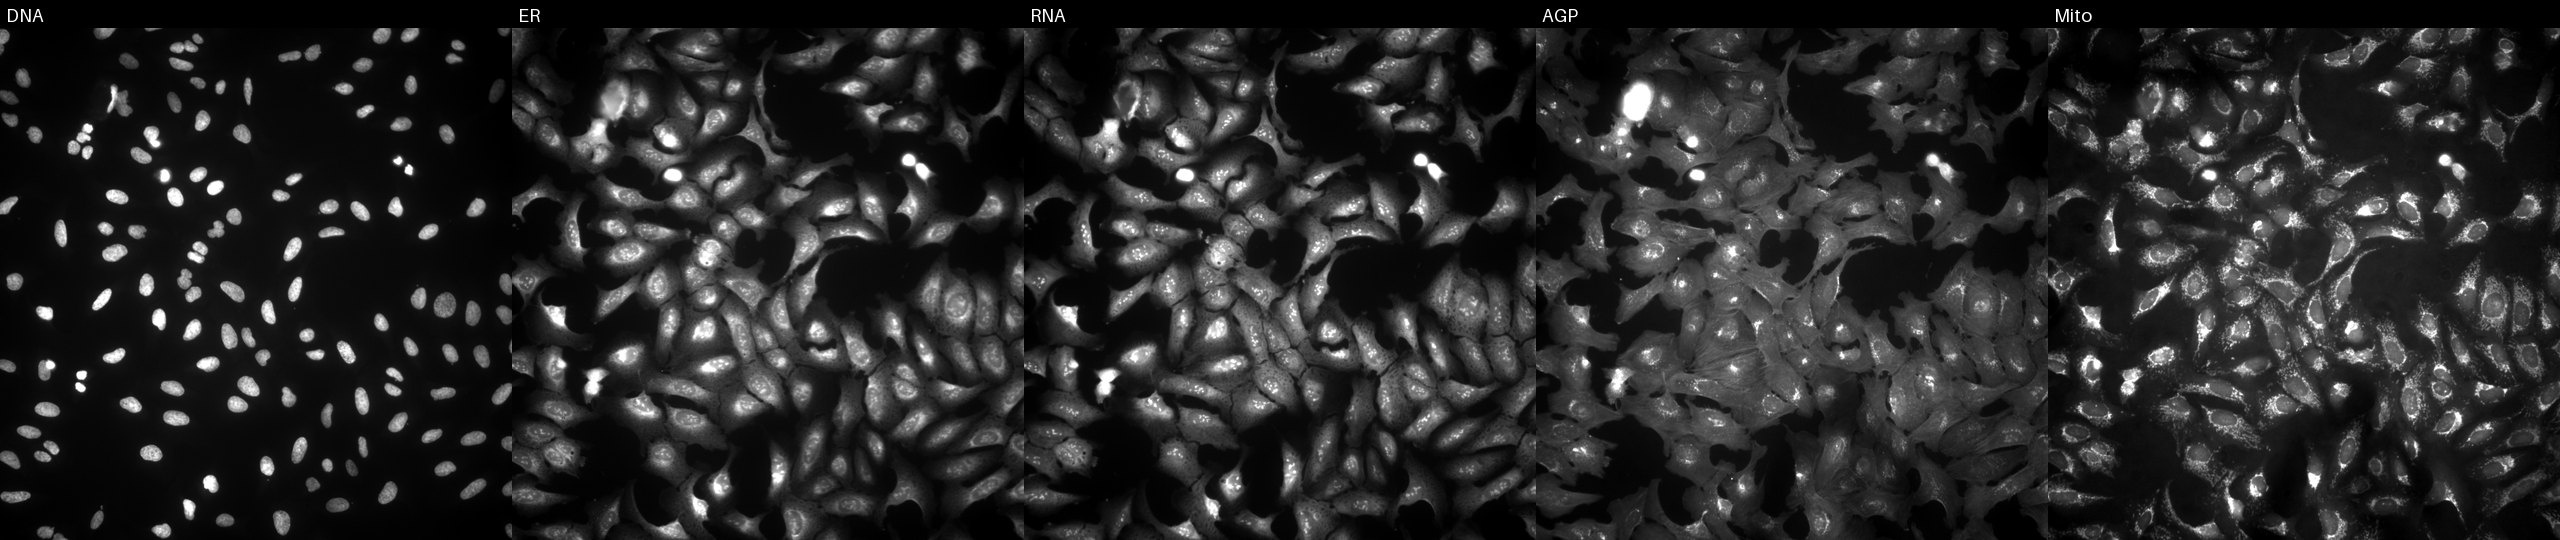
High-content fluorescence microscopy (Cell Painting). Cell line: U2OS. Perturbation: with TTLL2 overexpressed (ORF). From left to right: DNA (nuclei); ER (endoplasmic reticulum); RNA (nucleoli and cytoplasmic RNA); AGP (actin cytoskeleton, Golgi, and plasma membrane); Mito (mitochondria).